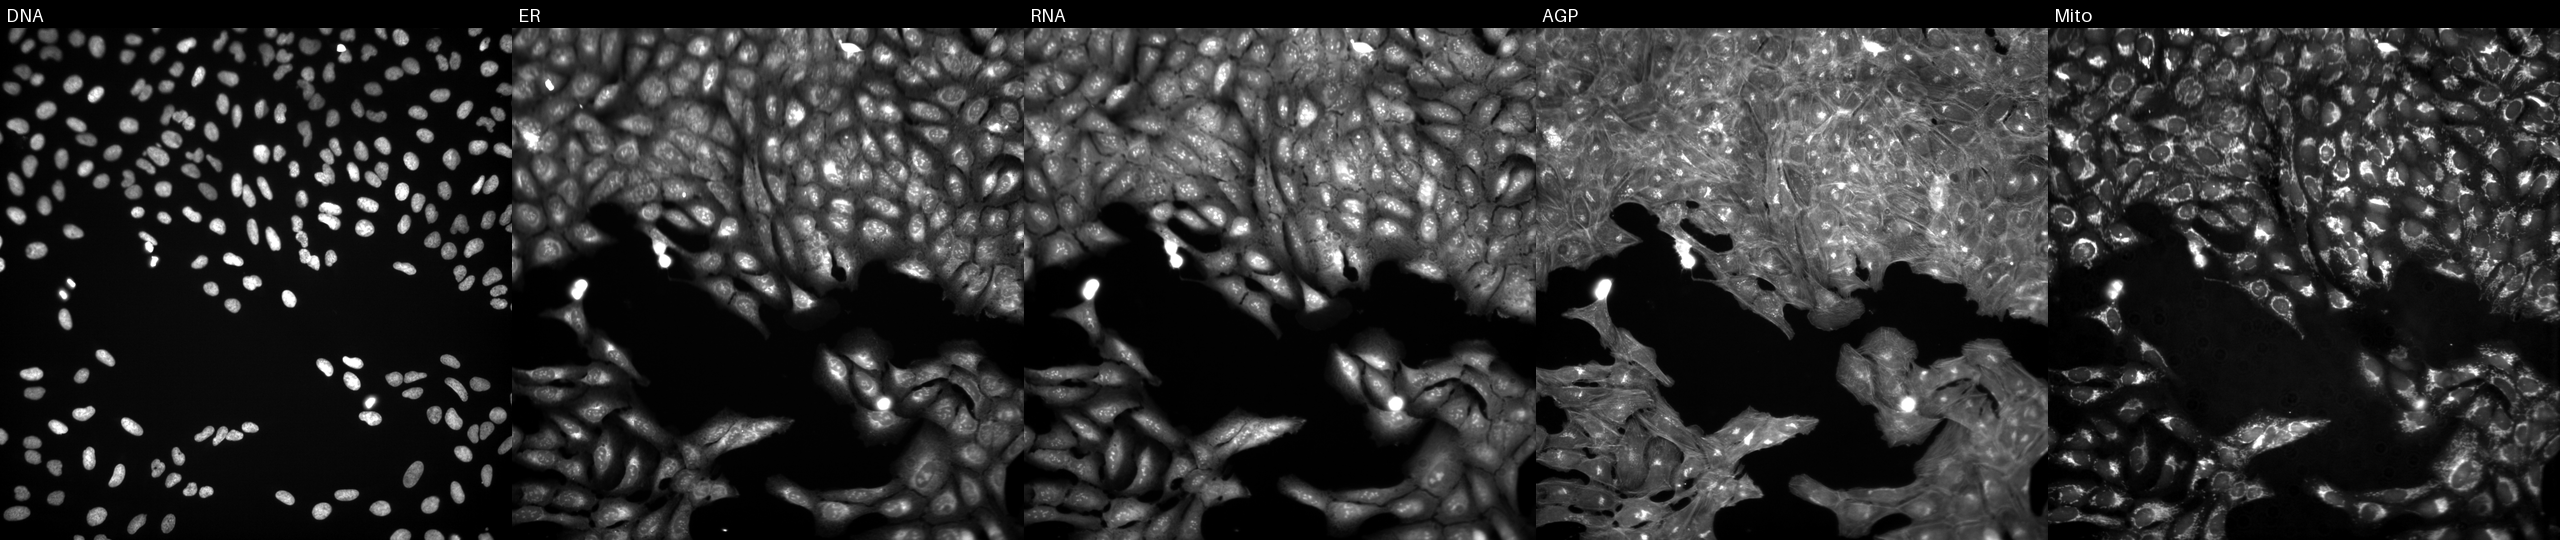
From left to right: DNA (nuclei); ER (endoplasmic reticulum); RNA (nucleoli and cytoplasmic RNA); AGP (actin cytoskeleton, Golgi, and plasma membrane); Mito (mitochondria). U2OS osteosarcoma cells treated with a small-molecule compound [SMILES: CCCCCCCCO] (JUMP id JCP2022_043547). Cell Painting assay, JUMP-CP dataset.